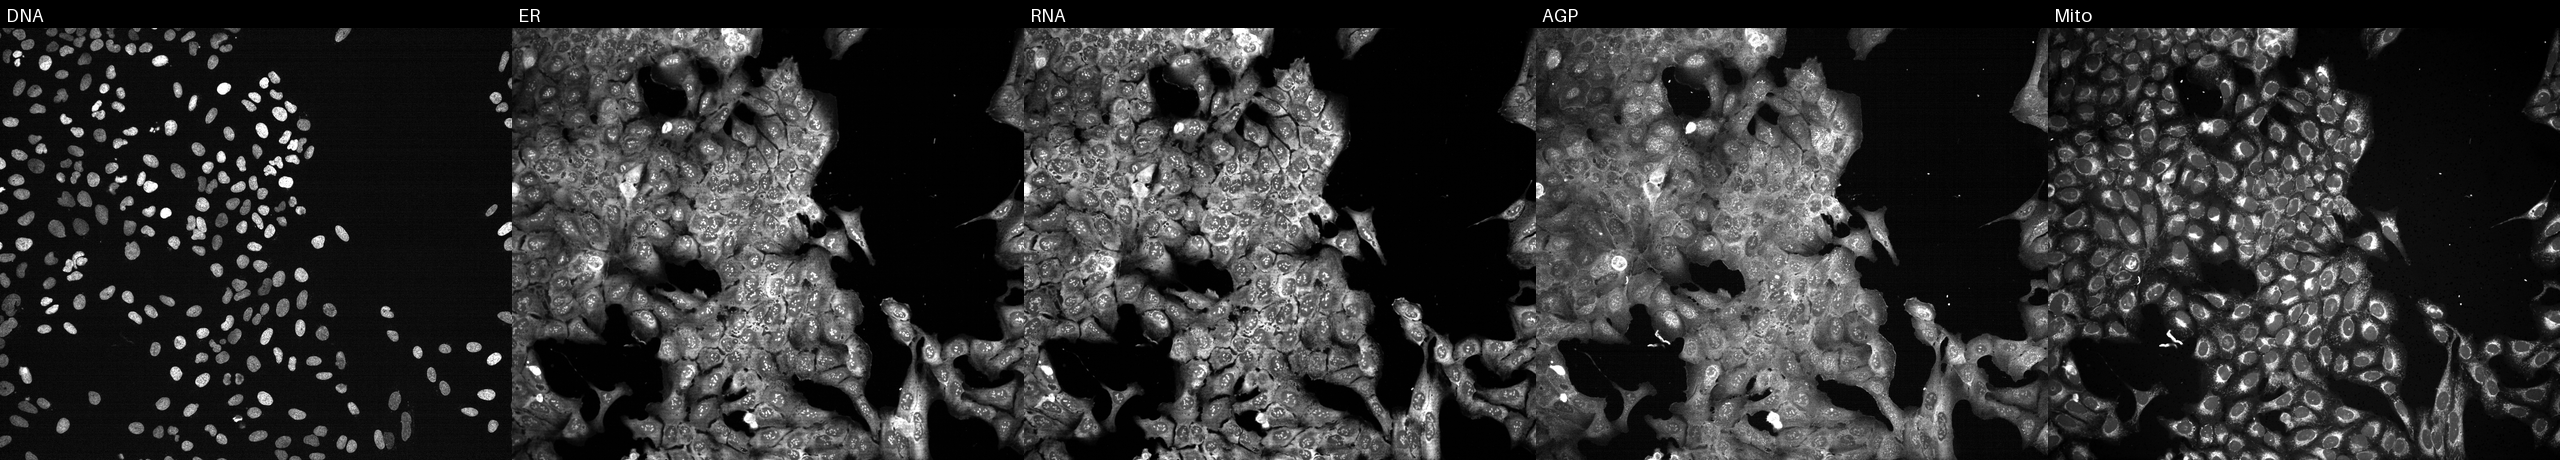
This image strip shows the five Cell Painting channels for a single field of U2OS cells with MGST1 knocked out by CRISPR (JUMP id JCP2022_804169). Channels (left→right): Hoechst 33342, concanavalin A, SYTO 14, phalloidin and WGA, MitoTracker.